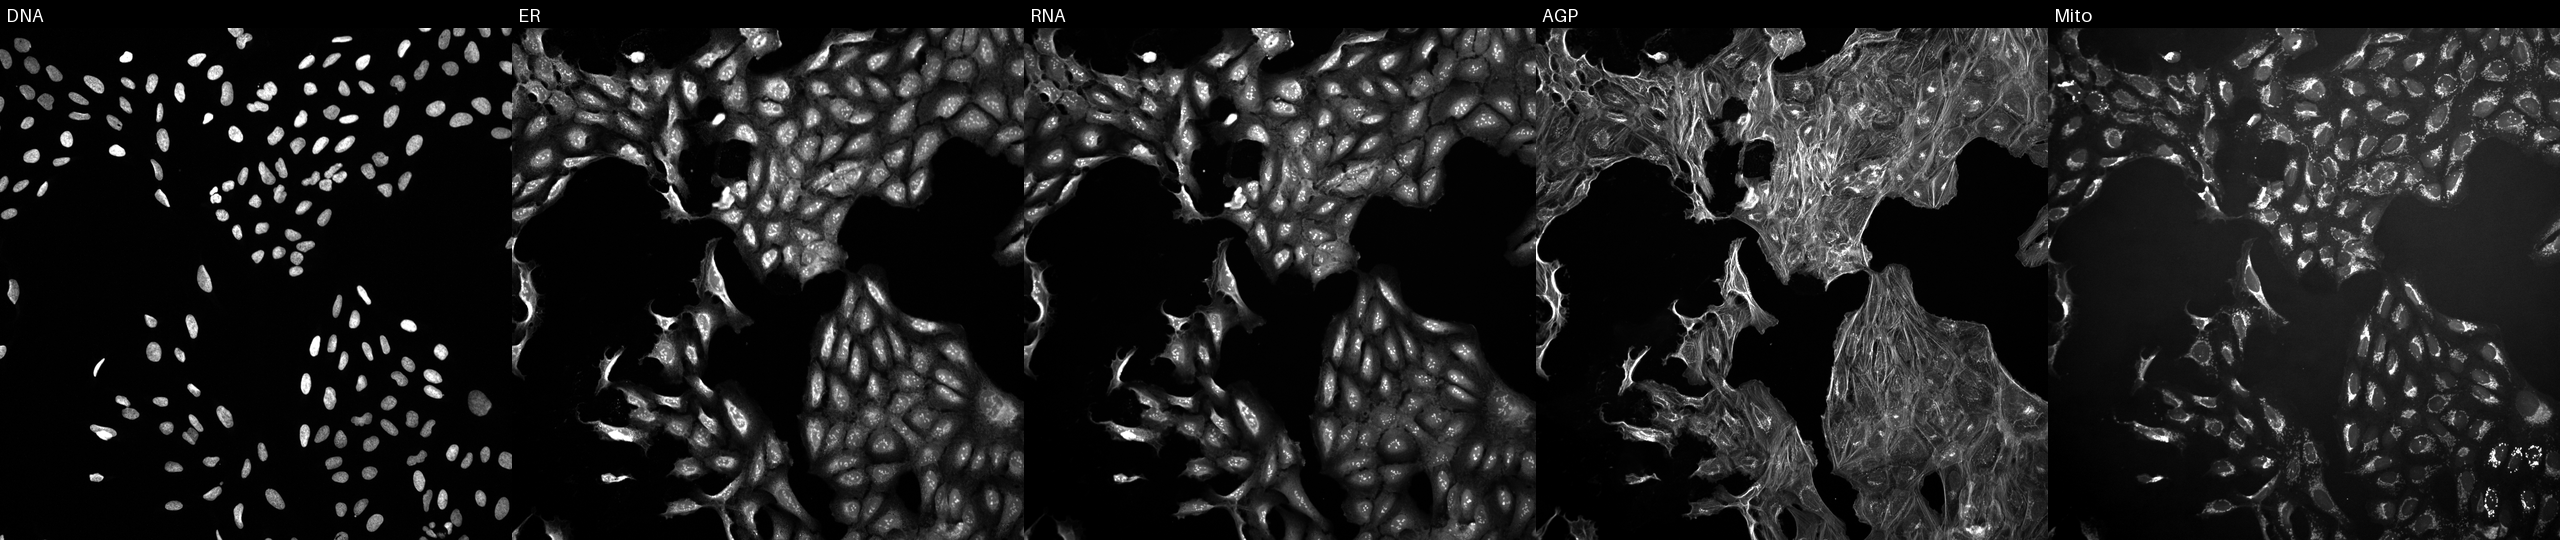
This image strip shows the five Cell Painting channels for a single field of U2OS cells perturbed with a small-molecule compound (InChIKey KPYSYYIEGFHWSV-UHFFFAOYSA-N) [SMILES: NCC(CC(=O)O)c1ccc(Cl)cc1] (JUMP id JCP2022_046239). Panels show, left to right, DNA, ER, RNA, AGP, and Mito.